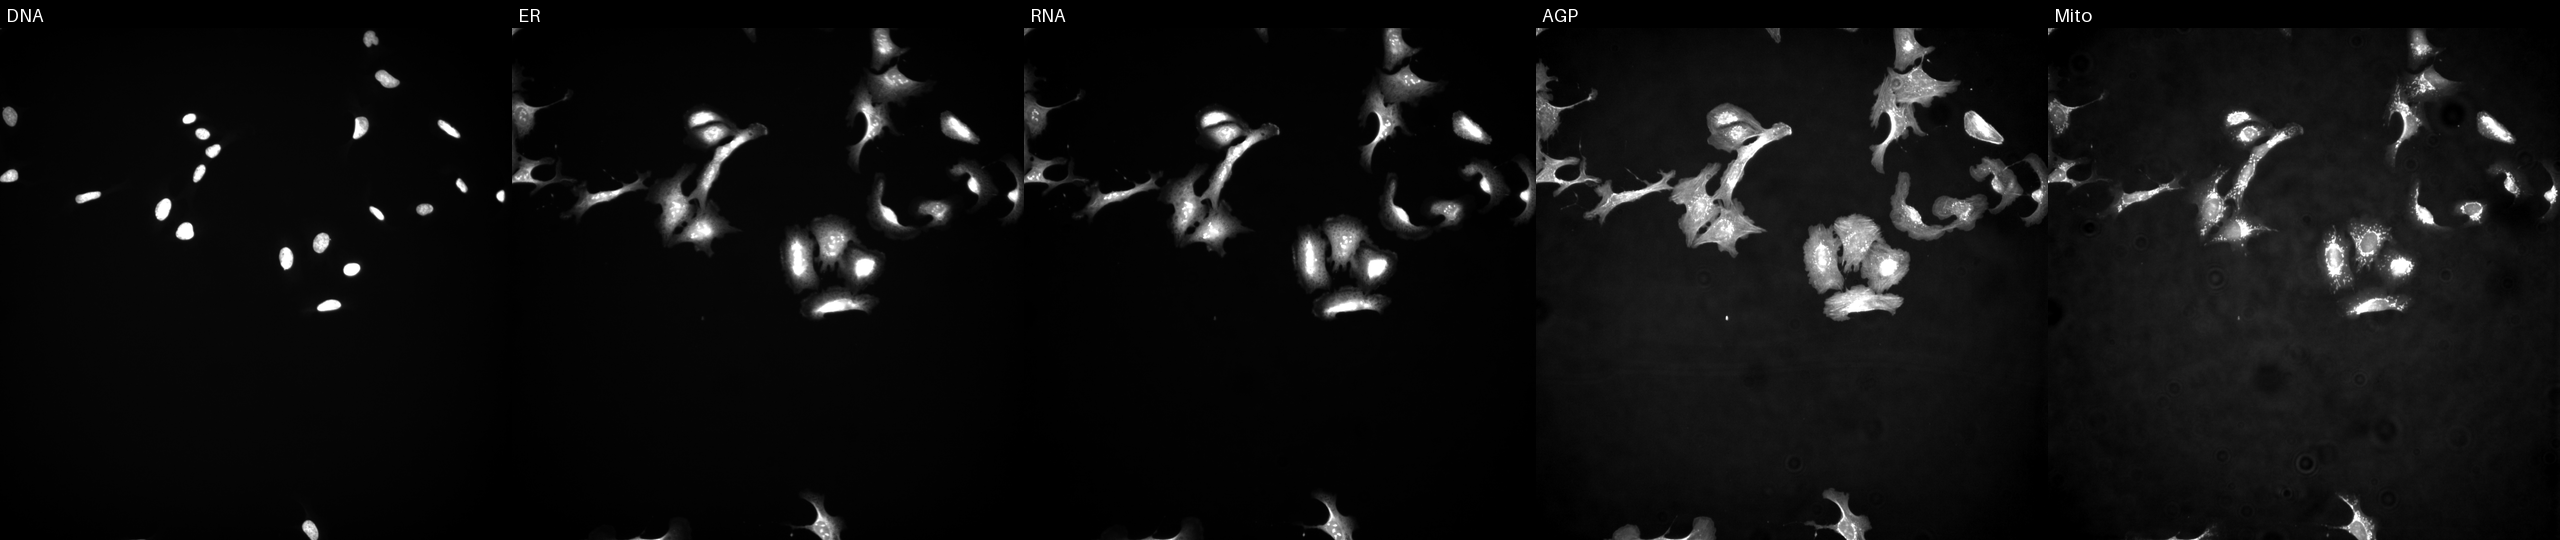
JUMP Cell Painting — ORF plate. U2OS cells with IPPK overexpressed (ORF). The five panels, left to right, show Hoechst 33342, concanavalin A, SYTO 14, phalloidin and WGA, MitoTracker. Source 4, plate BR00123945, well G10.